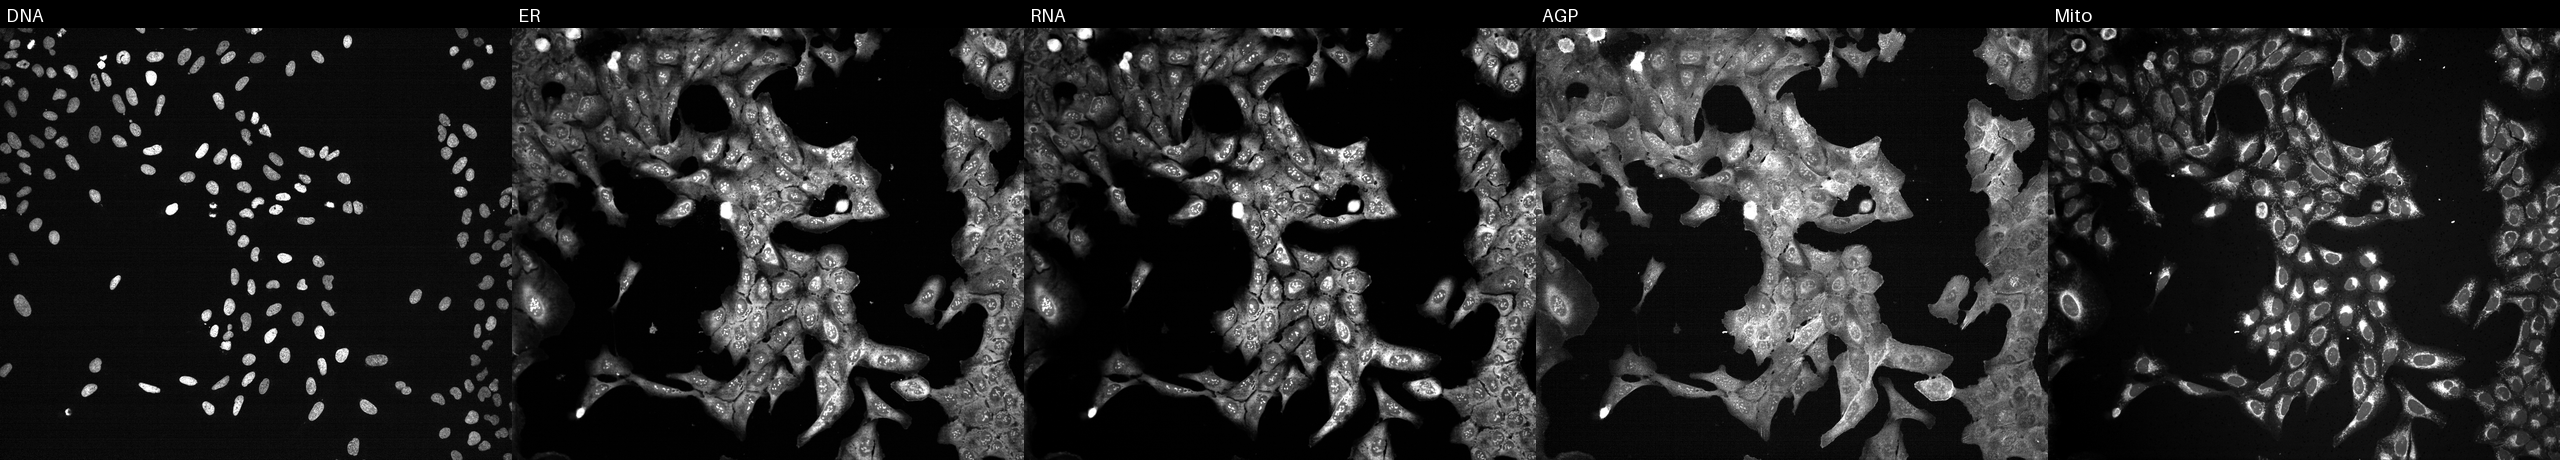
This image strip shows the five Cell Painting channels for a single field of U2OS cells with ISG20 knocked out by CRISPR (JUMP id JCP2022_803477). The five panels, left to right, show DNA (nuclei); ER (endoplasmic reticulum); RNA (nucleoli and cytoplasmic RNA); AGP (actin cytoskeleton, Golgi, and plasma membrane); Mito (mitochondria).